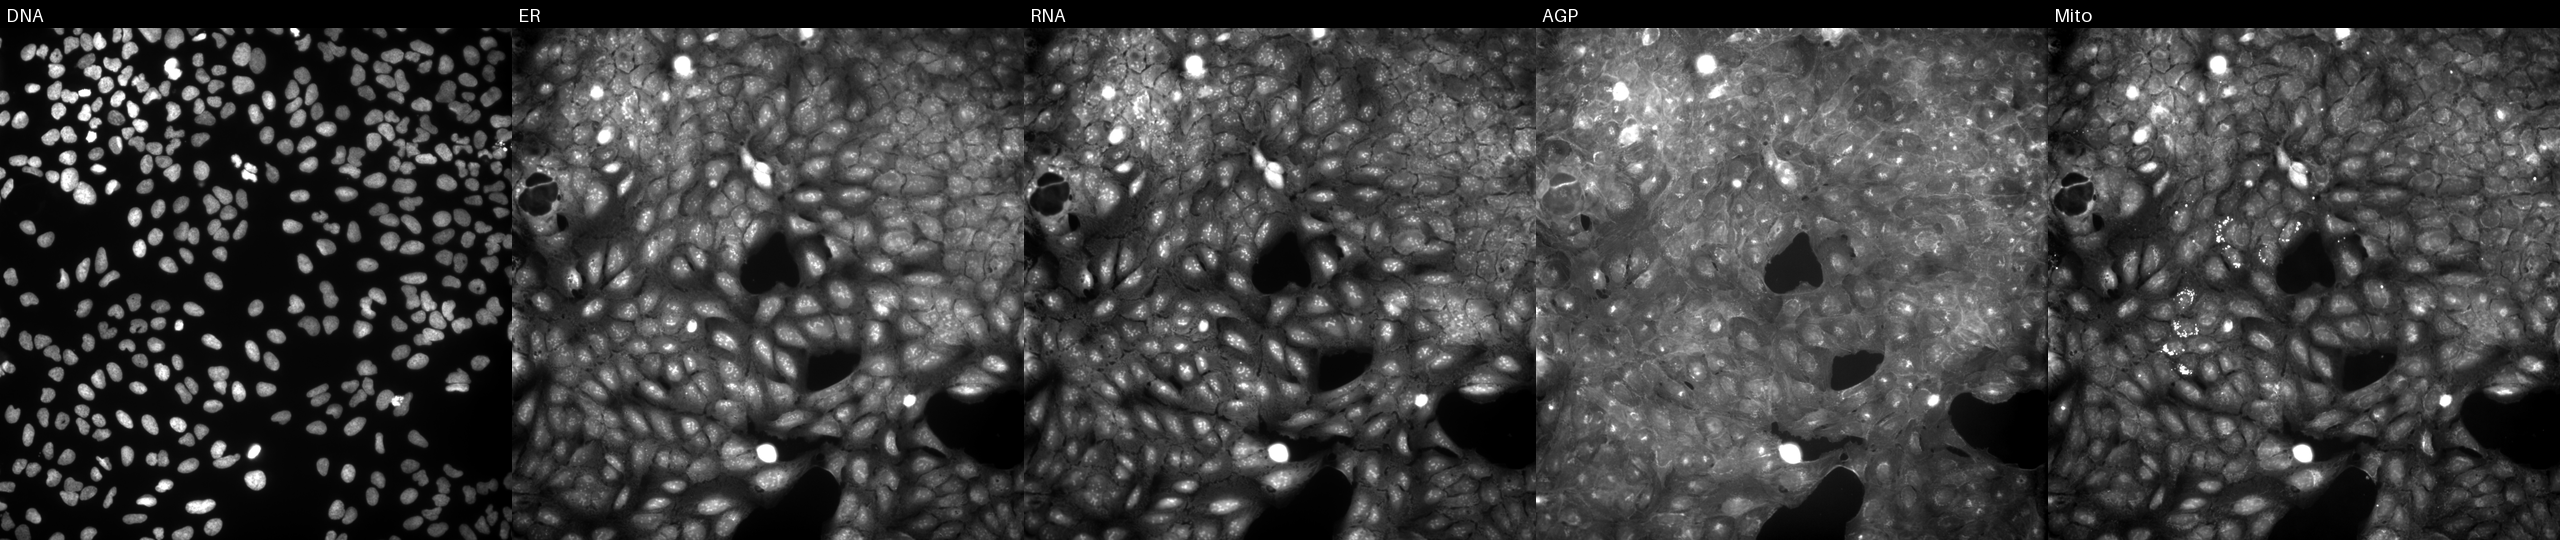
Five-channel Cell Painting image of U2OS cells treated with DMSO vehicle only (negative control) (JUMP id JCP2022_033924). From left to right: Hoechst 33342, concanavalin A, SYTO 14, phalloidin and WGA, MitoTracker.